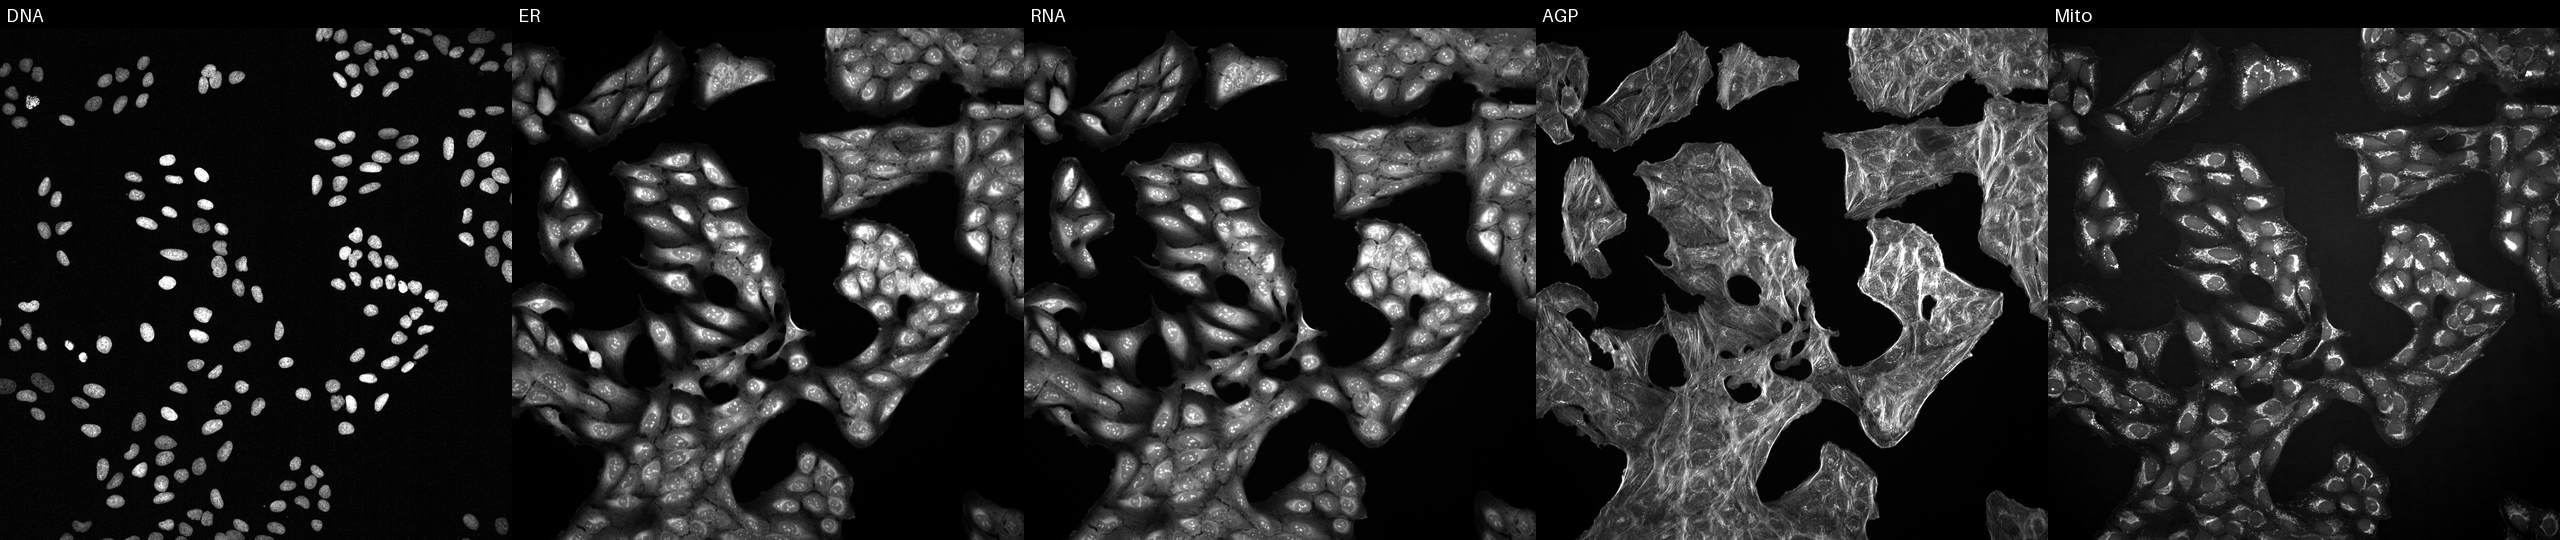
U2OS cells, Cell Painting assay, with an unidentified perturbation (not annotated in JUMP metadata). From left to right: DNA (nuclei); ER (endoplasmic reticulum); RNA (nucleoli and cytoplasmic RNA); AGP (actin cytoskeleton, Golgi, and plasma membrane); Mito (mitochondria). Each panel is percentile-stretched 16-bit fluorescence.